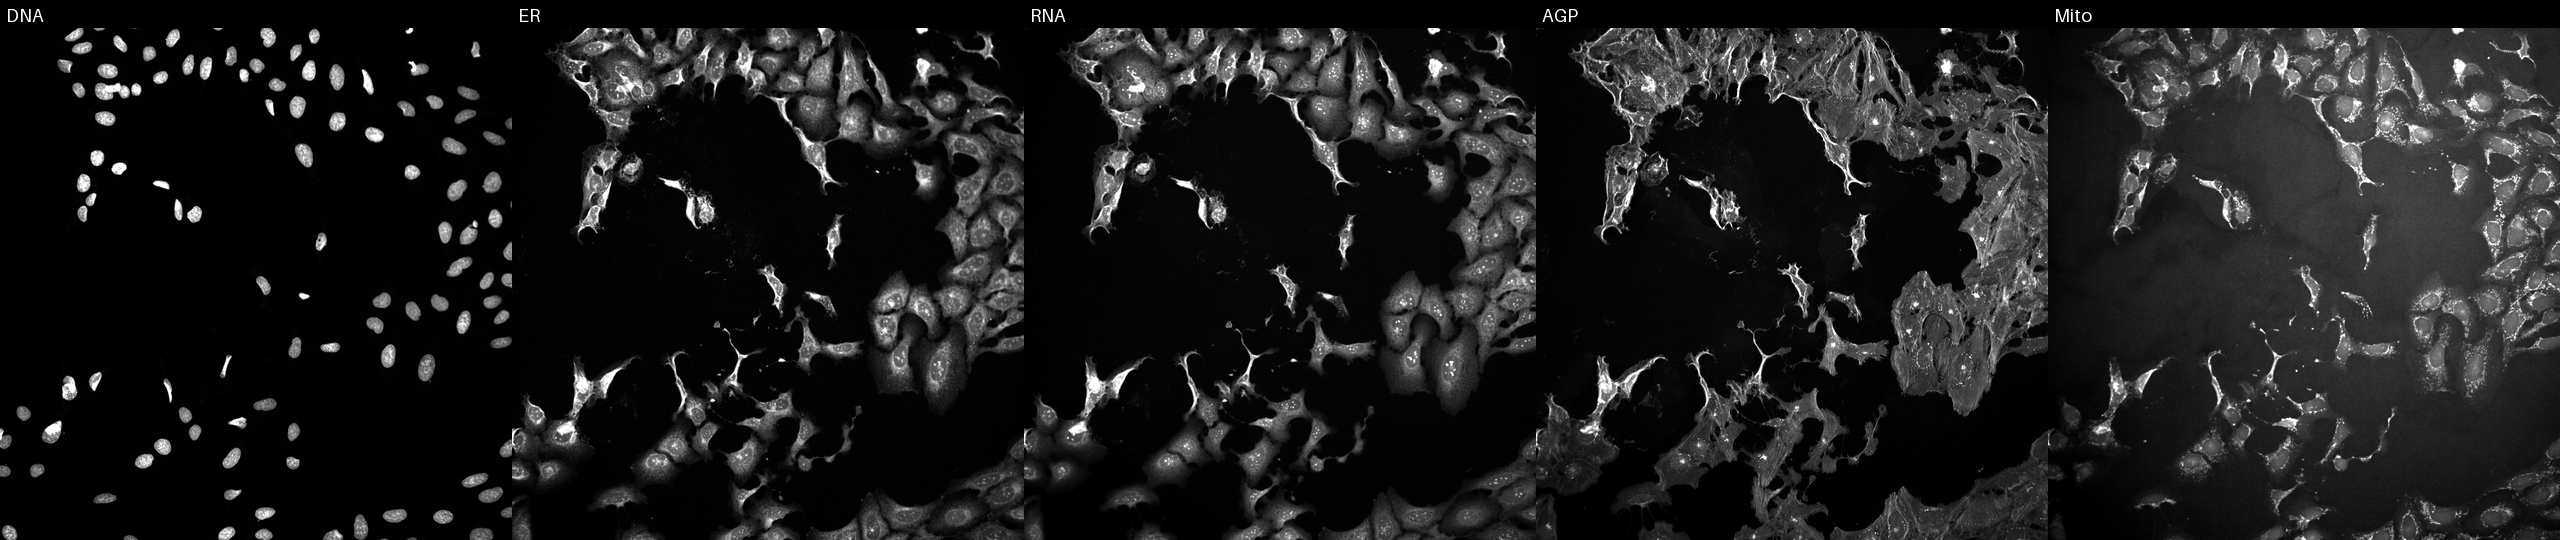
Five-channel Cell Painting image of U2OS cells exposed to the positive-control compound FK-866. Channels (left→right): Hoechst 33342, concanavalin A, SYTO 14, phalloidin and WGA, MitoTracker.